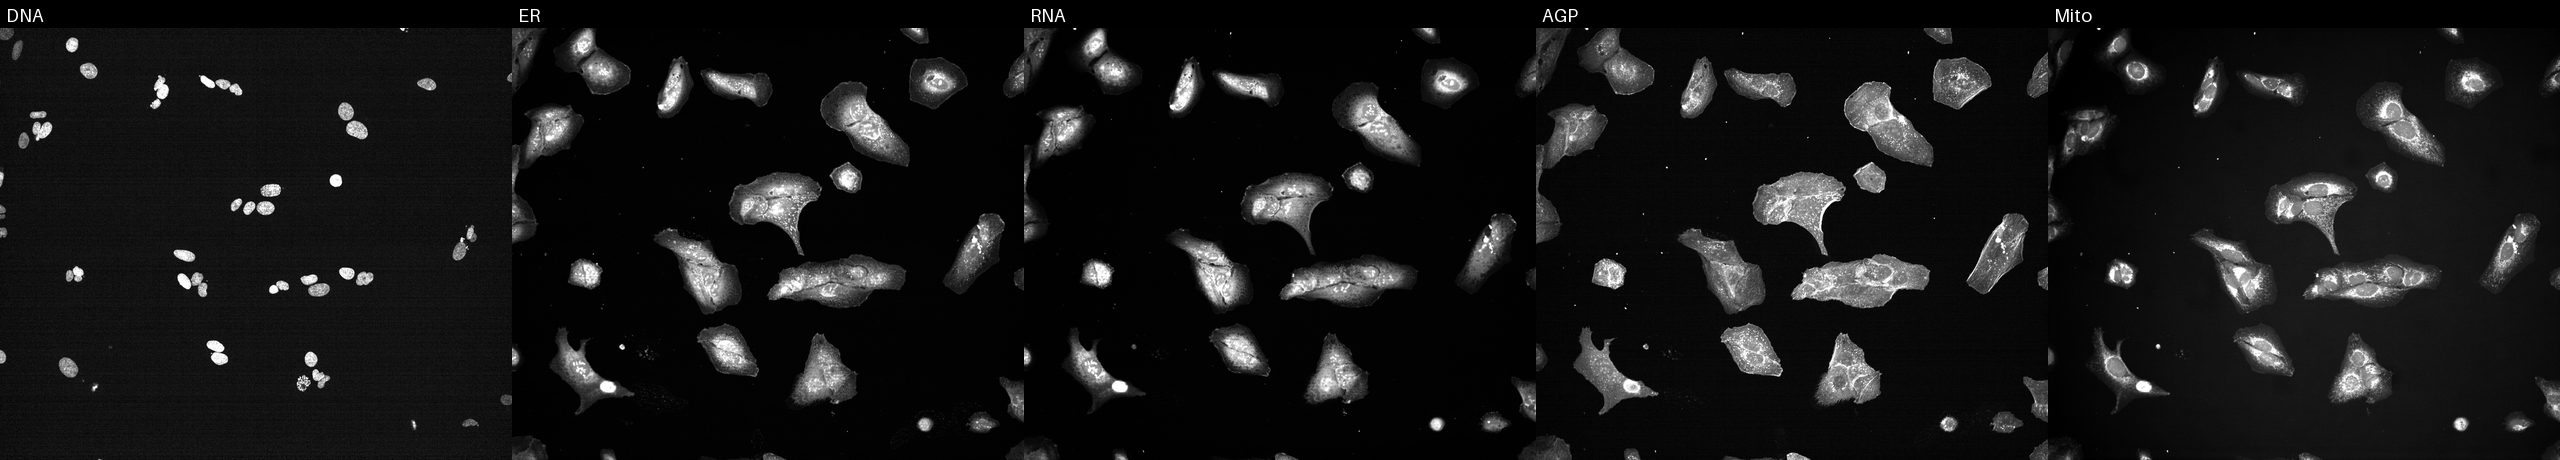
High-content fluorescence microscopy (Cell Painting). Cell line: U2OS. Perturbation: exposed to a small-molecule compound (InChIKey RAMROQQYRRQPDL-UHFFFAOYSA-N). From left to right: DNA (nuclei); ER (endoplasmic reticulum); RNA (nucleoli and cytoplasmic RNA); AGP (actin cytoskeleton, Golgi, and plasma membrane); Mito (mitochondria). Source 7, plate CP3-SC1-25, well C22.